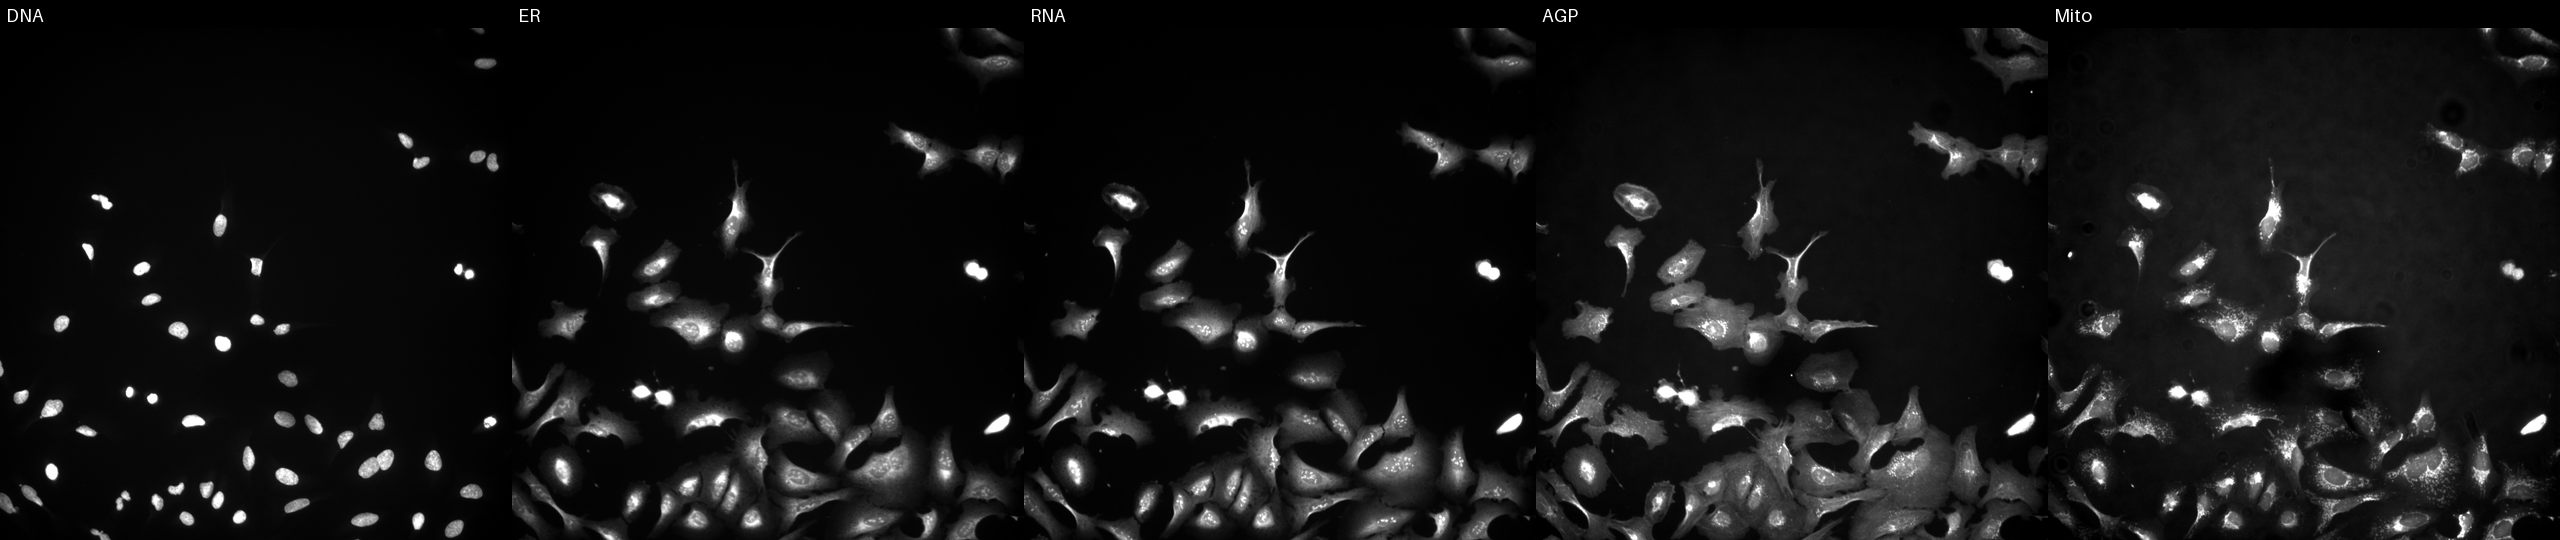
High-content fluorescence microscopy (Cell Painting). Cell line: U2OS. Perturbation: with RBP2 overexpressed (ORF) (JUMP id JCP2022_914559). Panels show, left to right, Hoechst 33342, concanavalin A, SYTO 14, phalloidin and WGA, MitoTracker. Source 4, plate BR00124790, well O05.